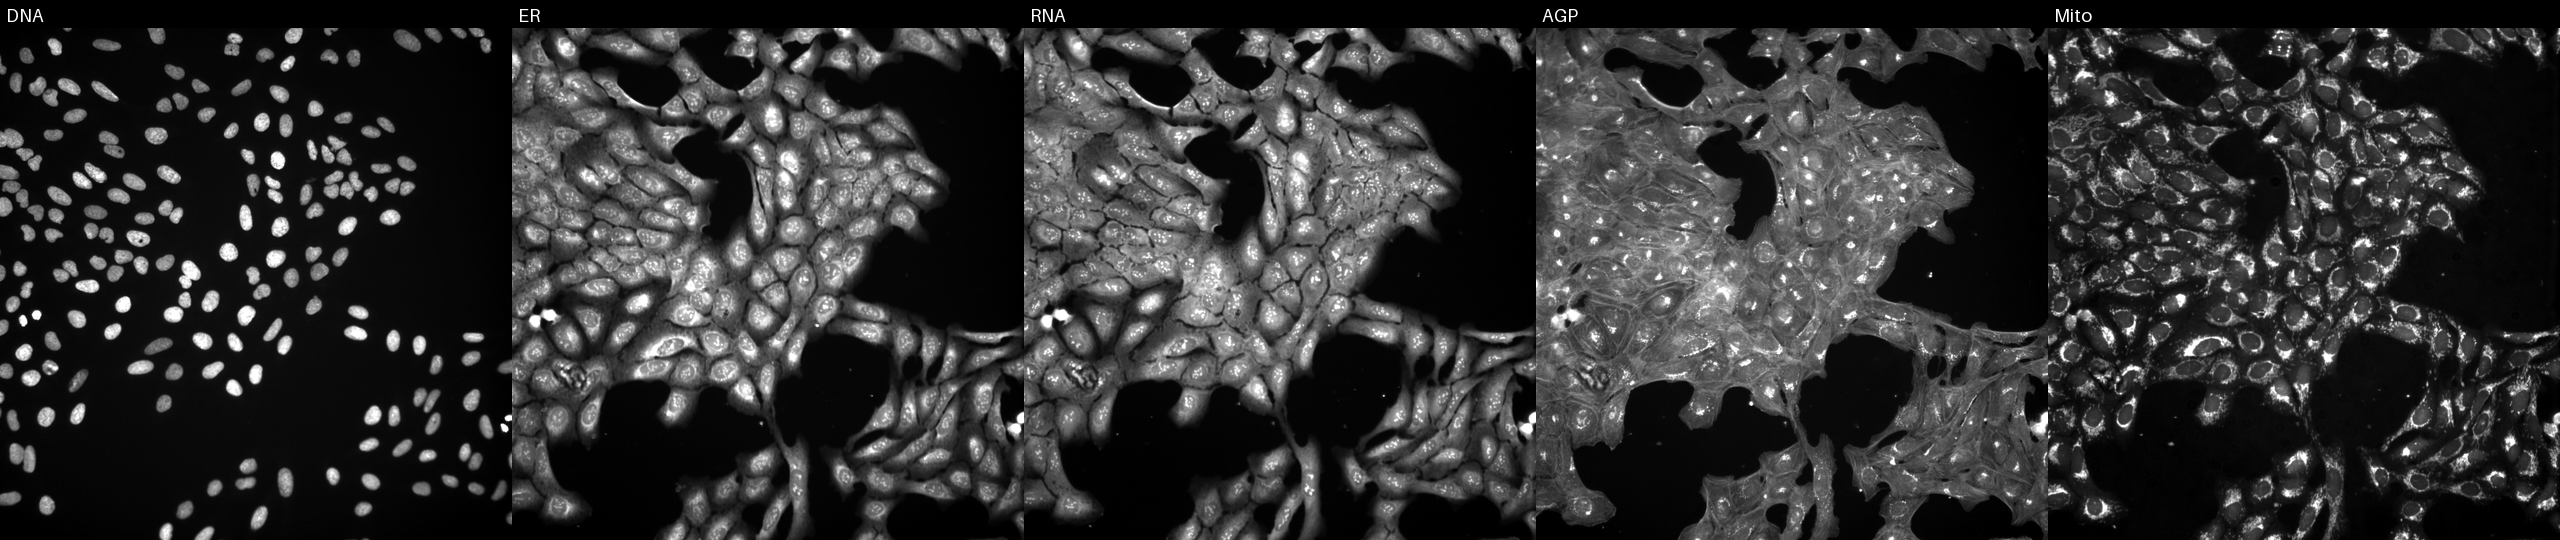
U2OS cells, Cell Painting assay, perturbed with a small-molecule compound (InChIKey XICULIBKUOANCE-UHFFFAOYSA-N) (JUMP id JCP2022_103807). Panels show, left to right, Hoechst 33342, concanavalin A, SYTO 14, phalloidin and WGA, MitoTracker. Each panel is percentile-stretched 16-bit fluorescence.